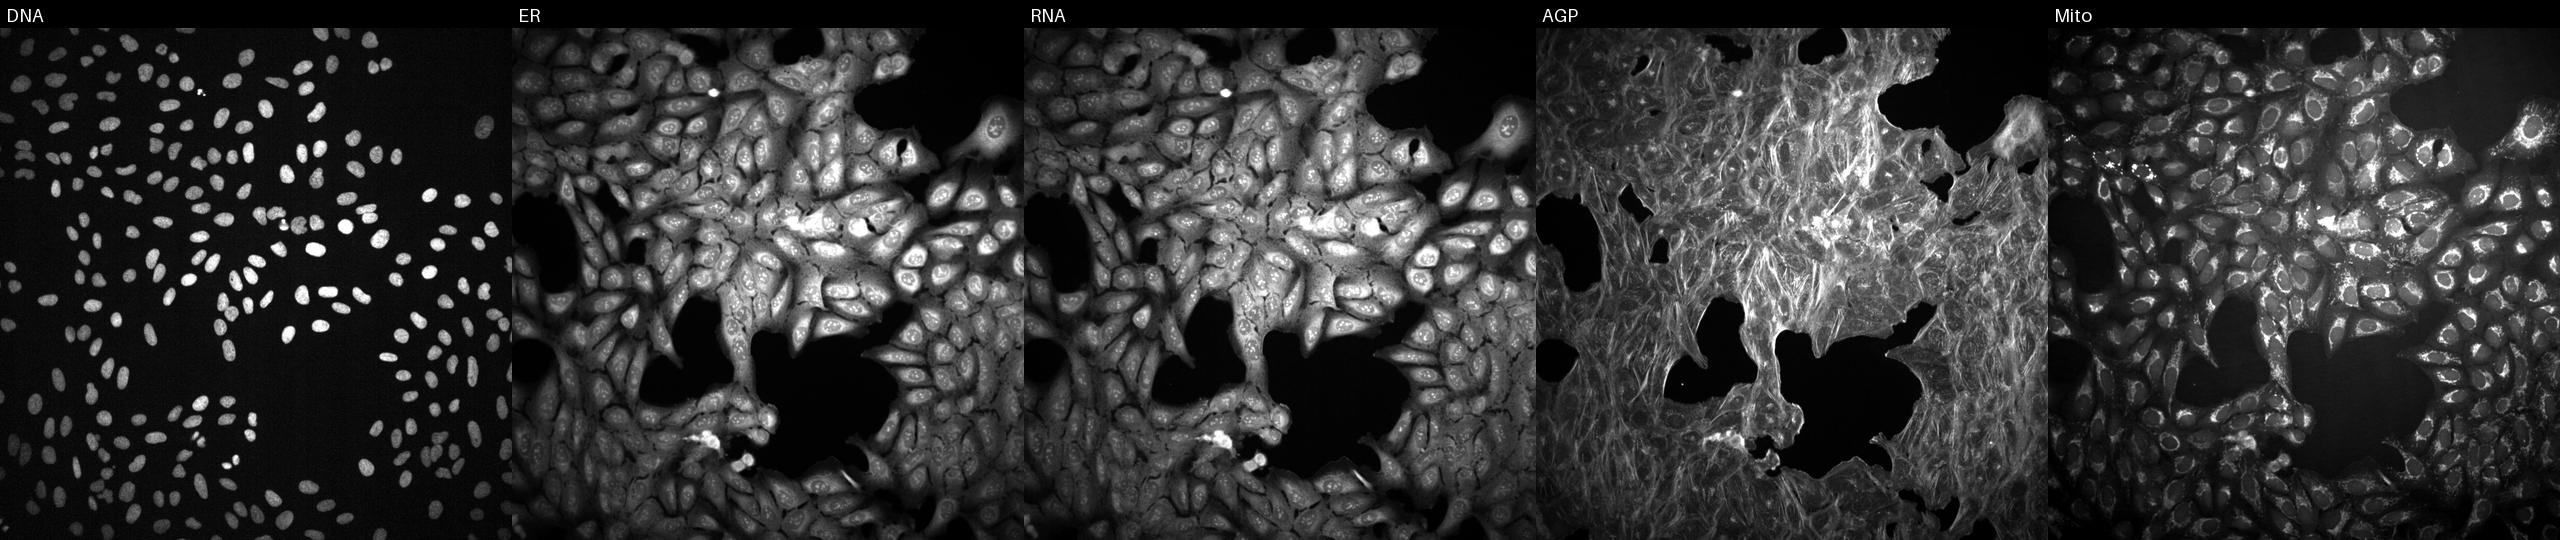
From left to right: DNA (nuclei); ER (endoplasmic reticulum); RNA (nucleoli and cytoplasmic RNA); AGP (actin cytoskeleton, Golgi, and plasma membrane); Mito (mitochondria). U2OS osteosarcoma cells exposed to a small-molecule compound [SMILES: Cc1cc(Cl)ccc1OCCCC(O)=NO]. Cell Painting assay, JUMP-CP dataset. Source 2, plate 1053597936, well H10.